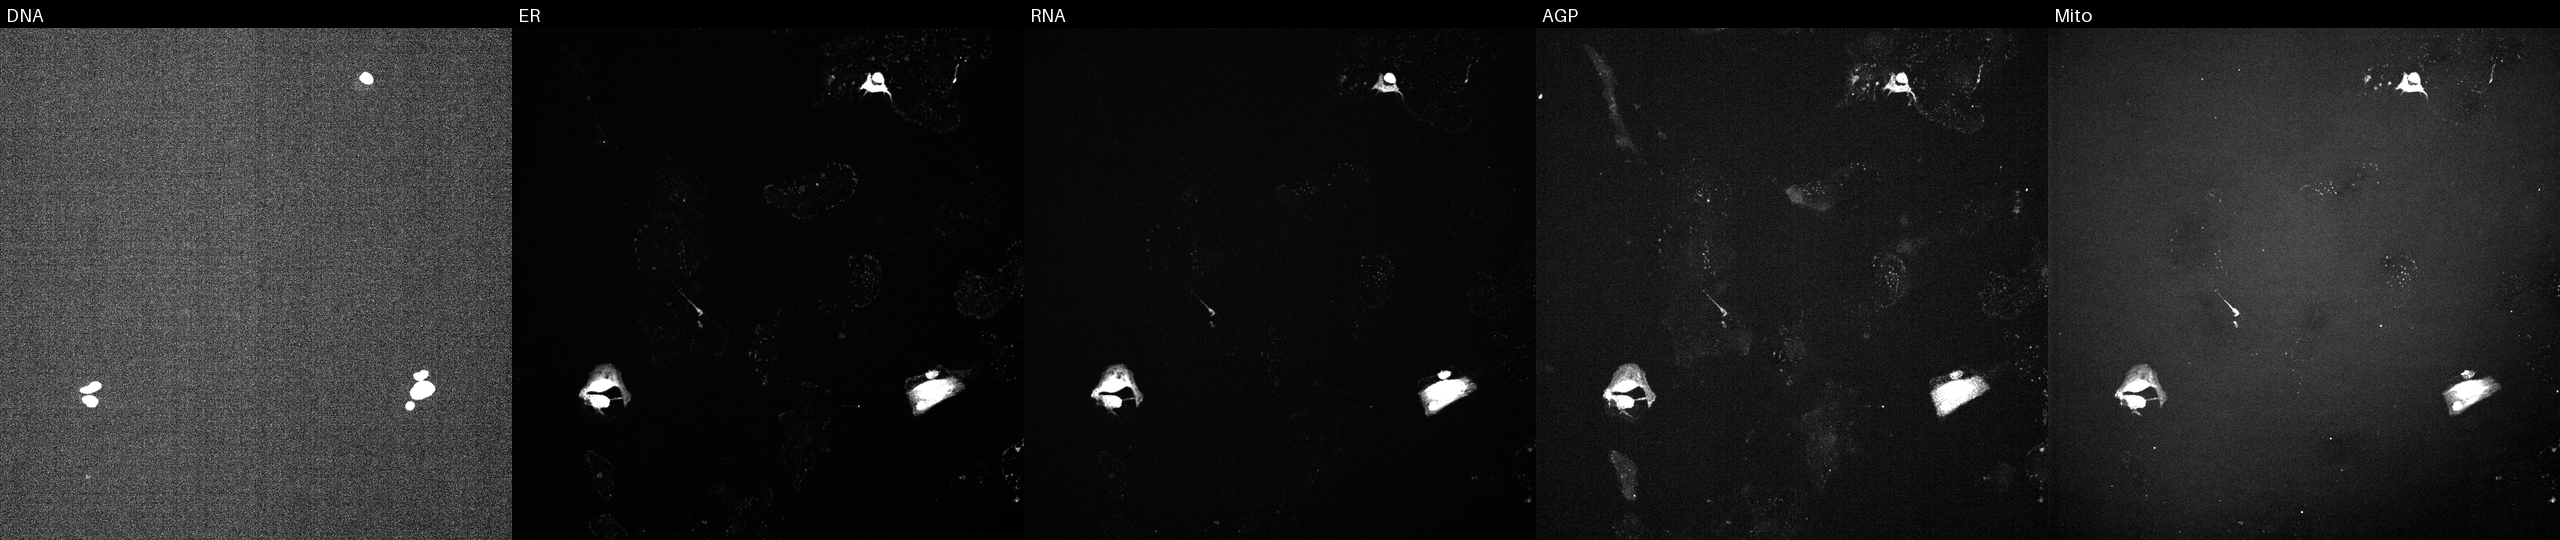
Five-channel Cell Painting image of U2OS cells treated with a small-molecule compound (InChIKey DUKQPWDVIZDABV-UHFFFAOYSA-N). The five panels, left to right, show Hoechst 33342, concanavalin A, SYTO 14, phalloidin and WGA, MitoTracker.